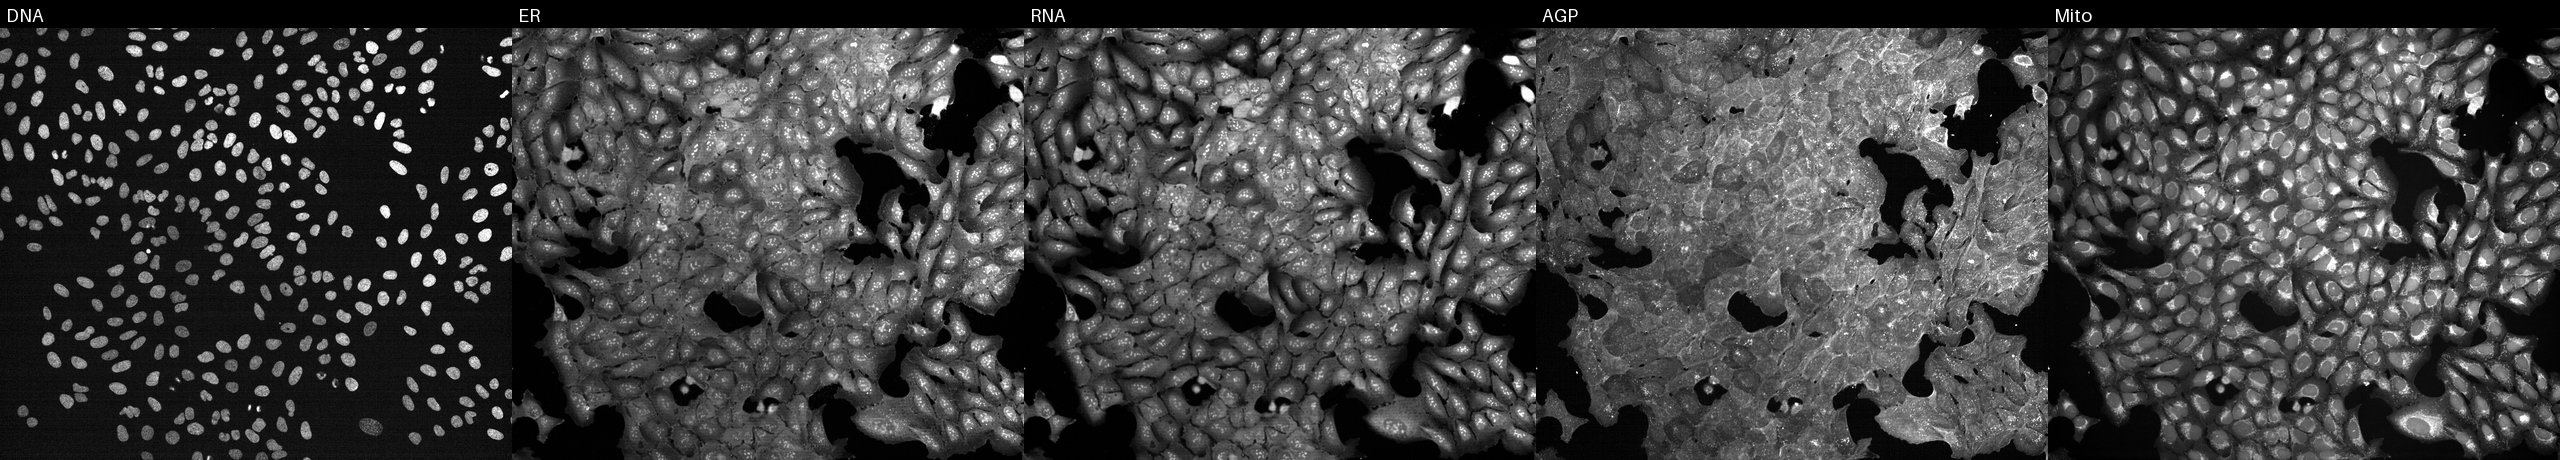
High-content fluorescence microscopy (Cell Painting). Cell line: U2OS. Perturbation: treated with DMSO vehicle only (negative control) (JUMP id JCP2022_033924). Panels show, left to right, DNA (nuclei); ER (endoplasmic reticulum); RNA (nucleoli and cytoplasmic RNA); AGP (actin cytoskeleton, Golgi, and plasma membrane); Mito (mitochondria). Source 7, plate CP2-SC1-25, well F05.